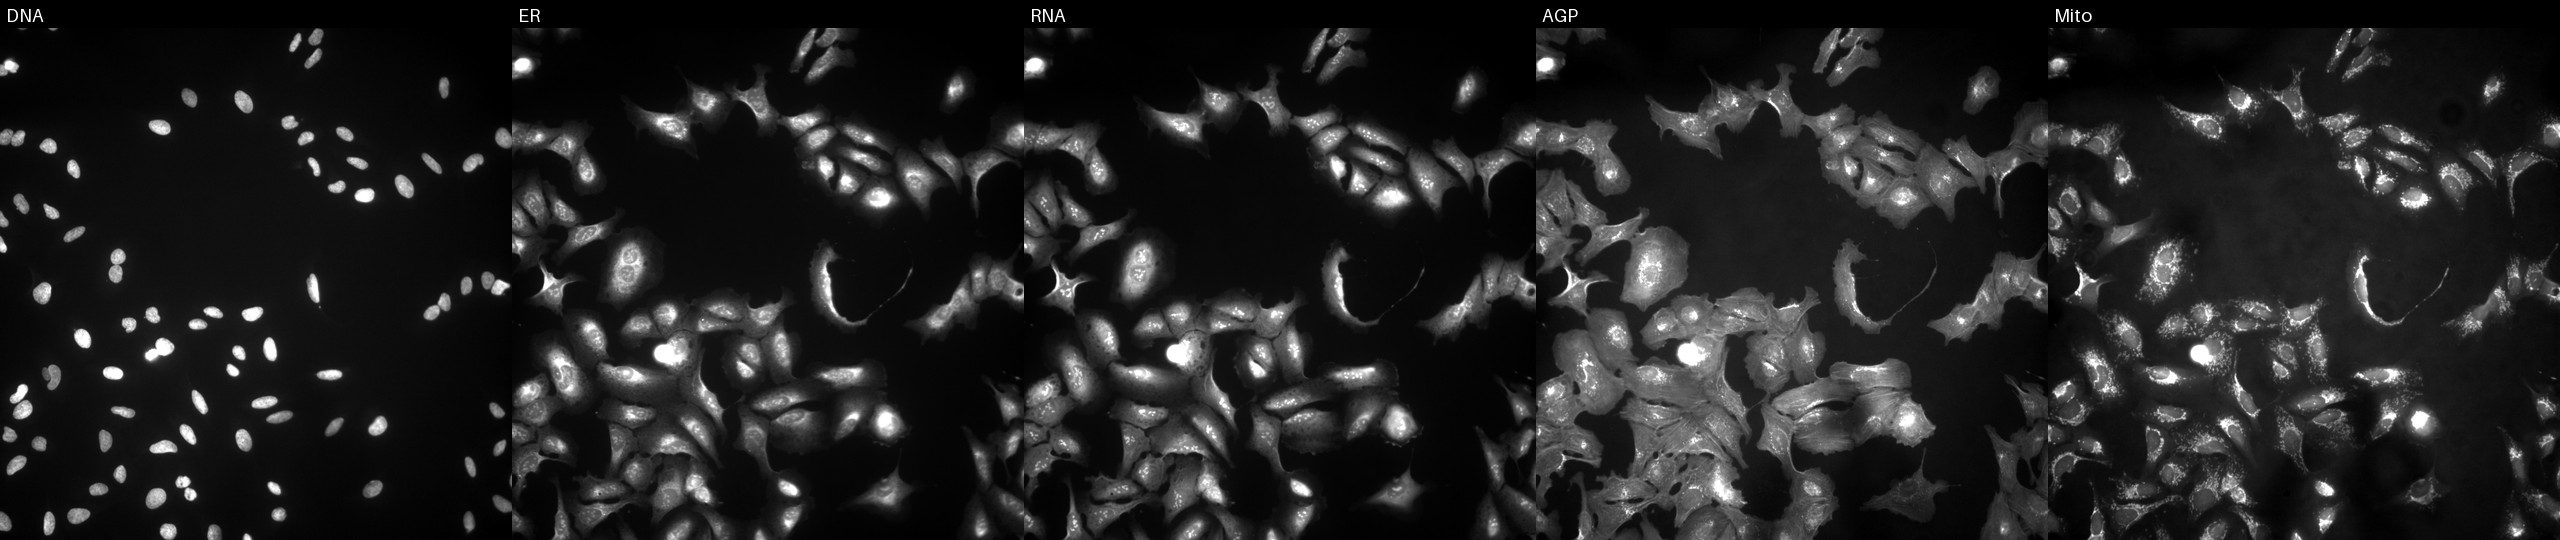
Five-channel Cell Painting image of U2OS cells expressing eGFP (ORF positive control). The five panels, left to right, show DNA (nuclei); ER (endoplasmic reticulum); RNA (nucleoli and cytoplasmic RNA); AGP (actin cytoskeleton, Golgi, and plasma membrane); Mito (mitochondria).